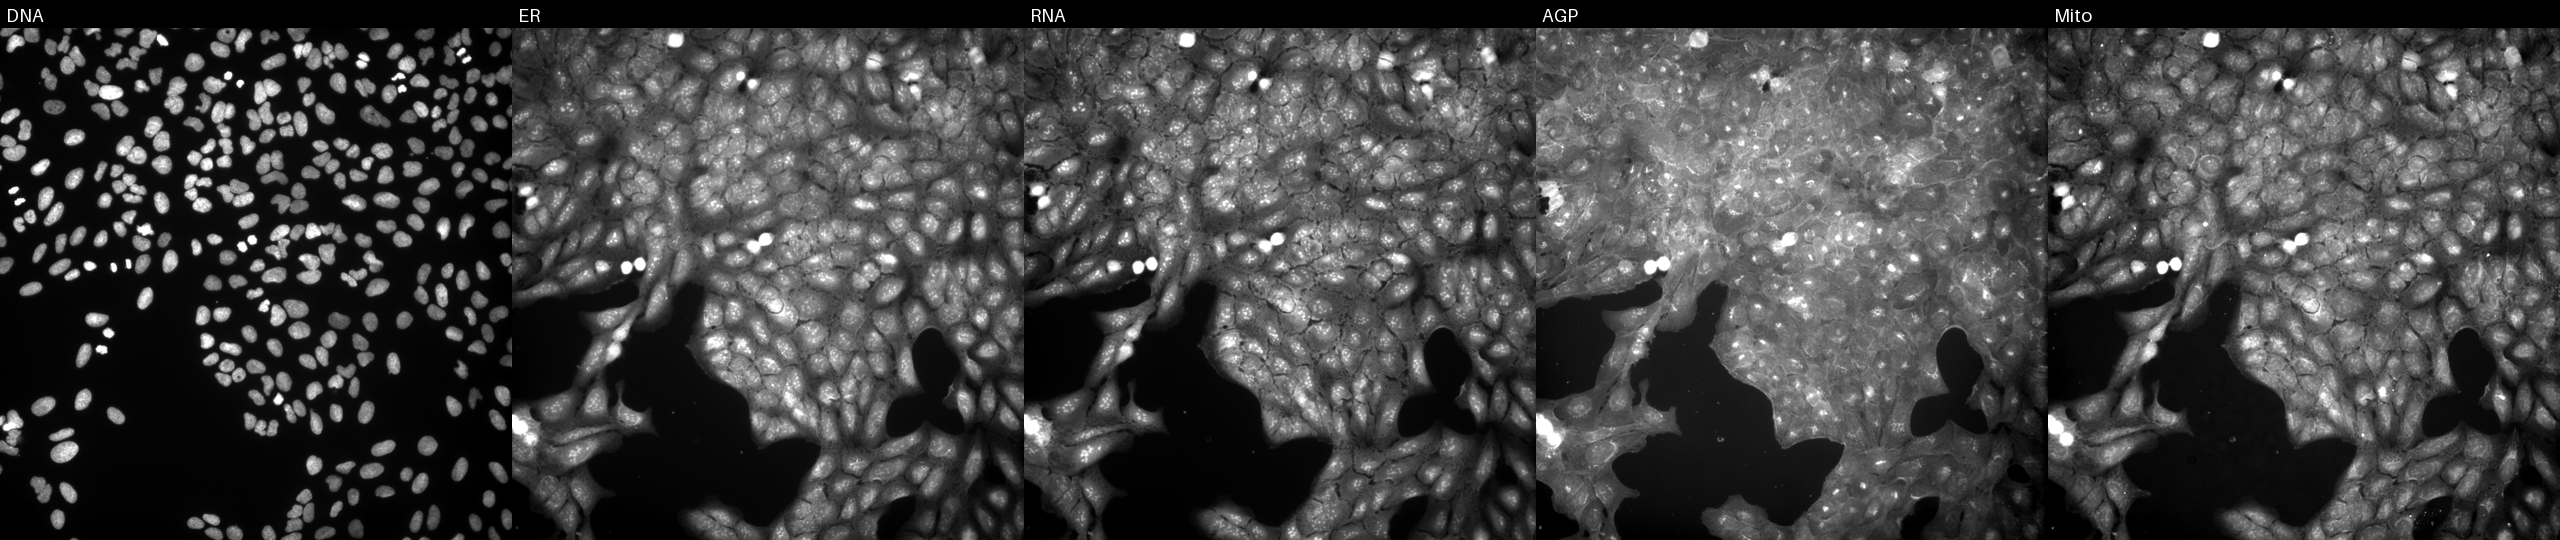
JUMP Cell Painting — COMPOUND plate. U2OS cells treated with a small-molecule compound (InChIKey WGKSYEUEPCDOSP-UHFFFAOYSA-N) (JUMP id JCP2022_098592). Panels show, left to right, DNA (nuclei); ER (endoplasmic reticulum); RNA (nucleoli and cytoplasmic RNA); AGP (actin cytoskeleton, Golgi, and plasma membrane); Mito (mitochondria). Source 9, plate GR00003381, well G34.